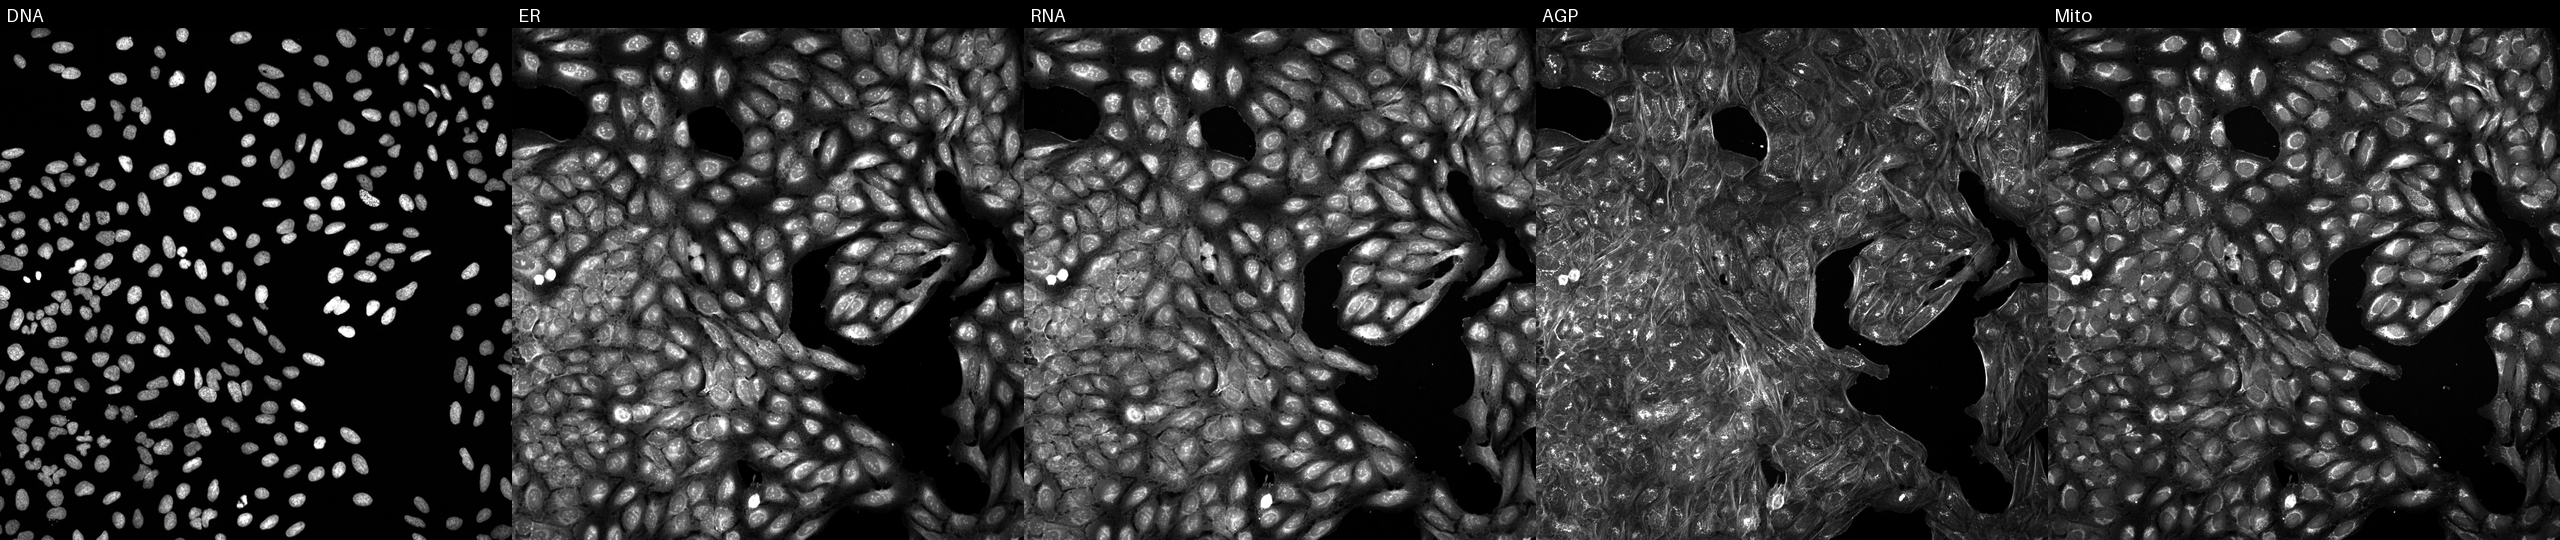
Five-channel Cell Painting image of U2OS cells exposed to a small-molecule compound (InChIKey NVSSWJXYQKJTMY-UHFFFAOYSA-N). Channels (left→right): DNA, ER, RNA, AGP, and Mito.